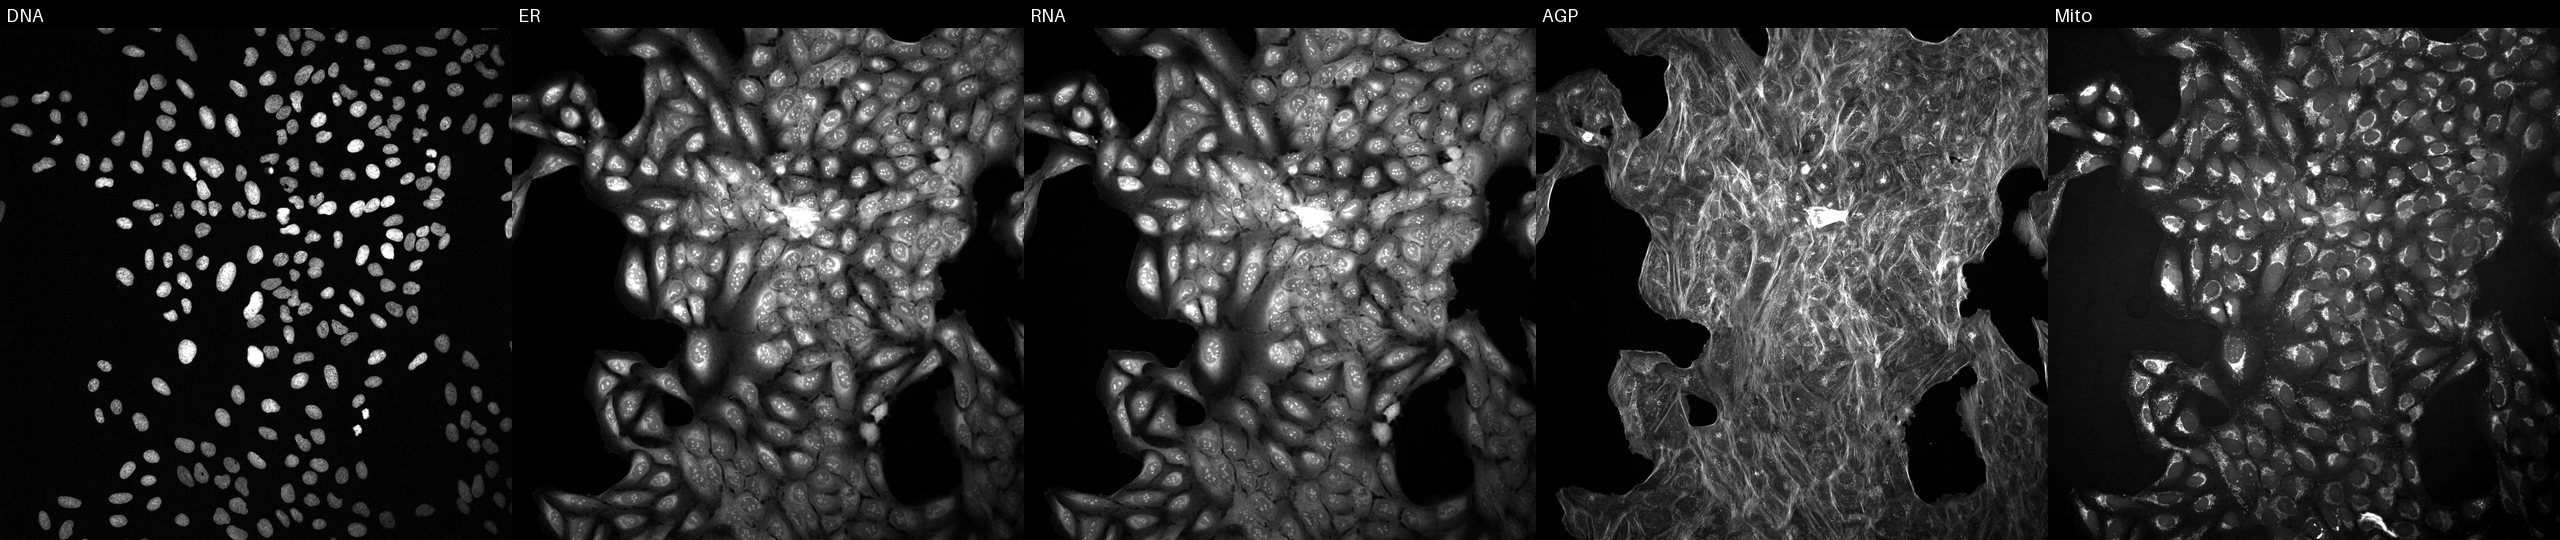
Channels (left→right): Hoechst 33342, concanavalin A, SYTO 14, phalloidin and WGA, MitoTracker. U2OS osteosarcoma cells exposed to DMSO alone as a negative control (JUMP id JCP2022_033924). Cell Painting assay, JUMP-CP dataset. Source 2, plate 1053601763, well F23.